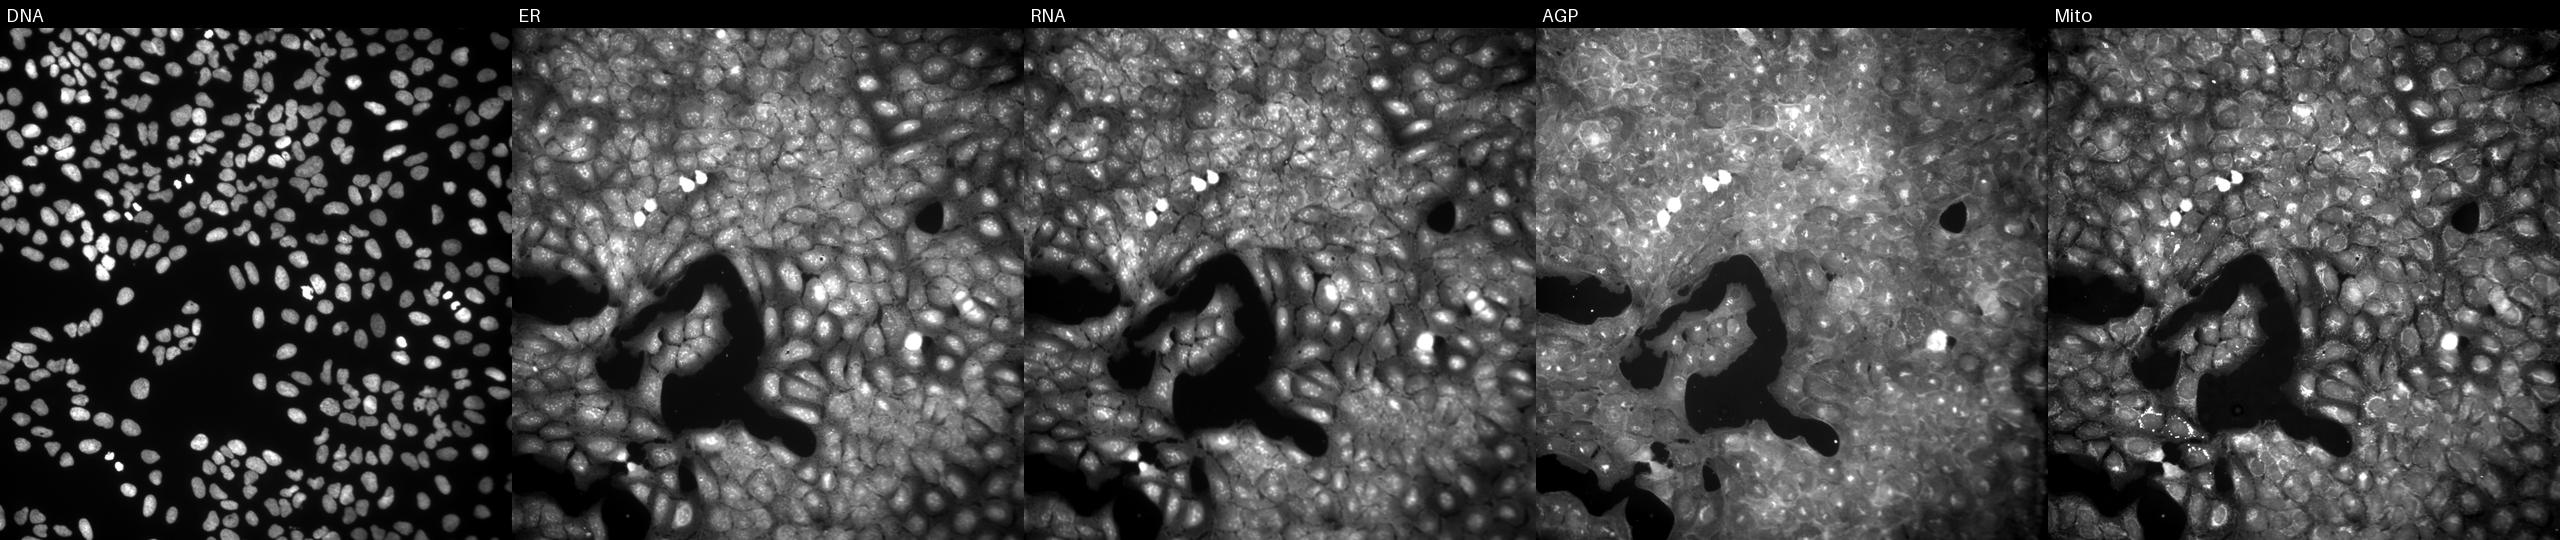
Five-channel Cell Painting image of U2OS cells perturbed with a small-molecule compound (InChIKey QVSVEVLRPNZISG-UHFFFAOYSA-N) [SMILES: Cc1ccc(C(=O)N2CCN(c3ccc([N+](=O)[O-])c(NCc4ccco4)c3)CC2)cc1]. Panels show, left to right, DNA (nuclei); ER (endoplasmic reticulum); RNA (nucleoli and cytoplasmic RNA); AGP (actin cytoskeleton, Golgi, and plasma membrane); Mito (mitochondria).